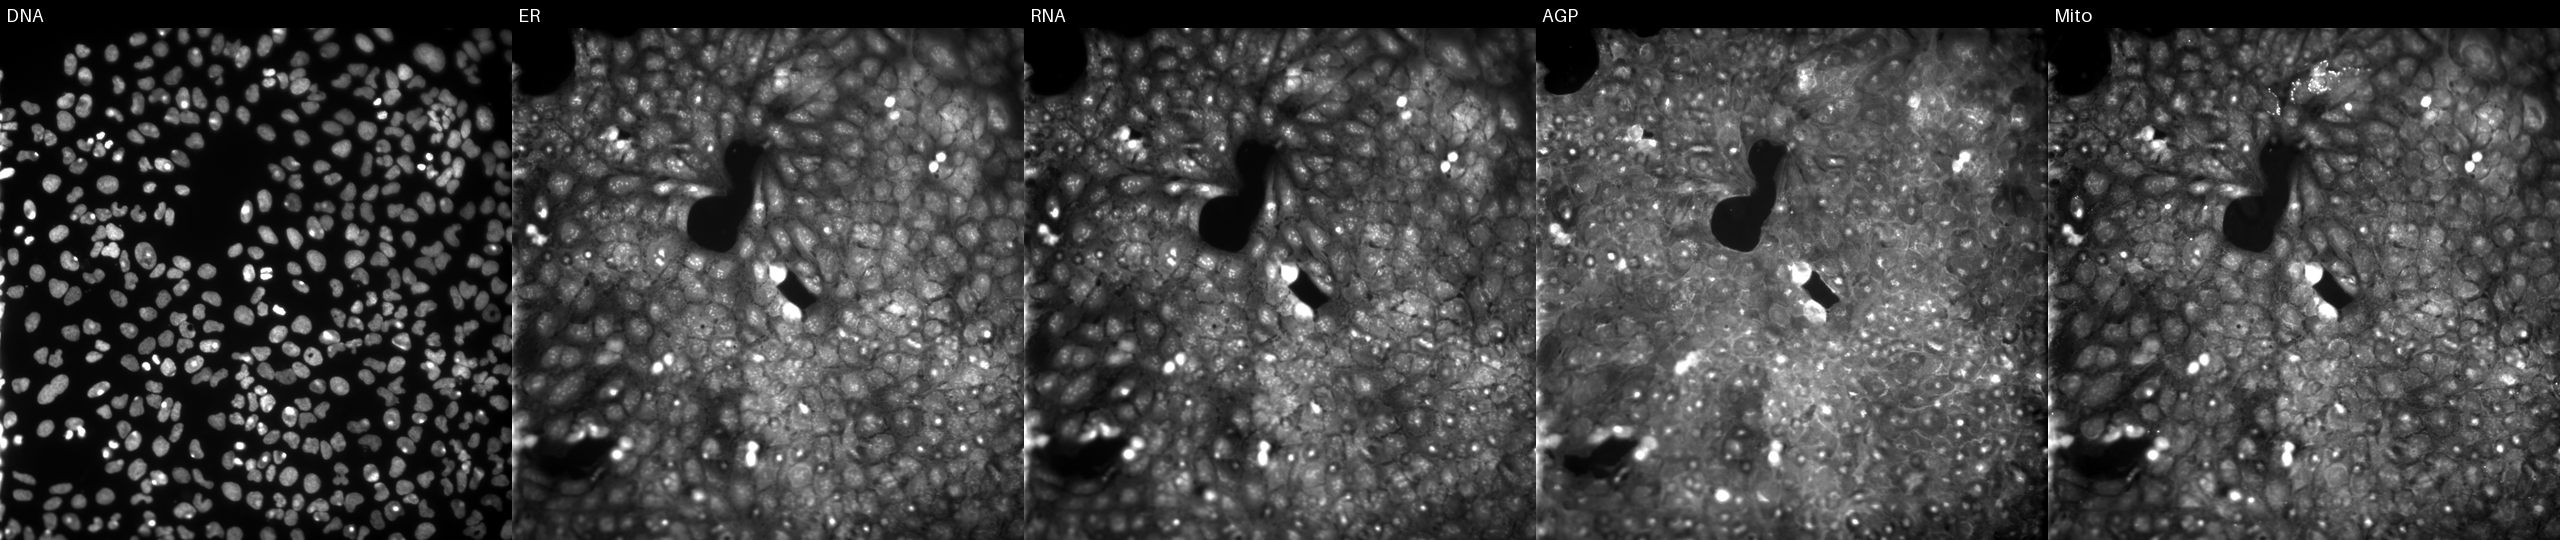
High-content fluorescence microscopy (Cell Painting). Cell line: U2OS. Perturbation: exposed to DMSO alone as a negative control. The five panels, left to right, show DNA (nuclei); ER (endoplasmic reticulum); RNA (nucleoli and cytoplasmic RNA); AGP (actin cytoskeleton, Golgi, and plasma membrane); Mito (mitochondria). Source 9, plate GR00003381, well AD02.